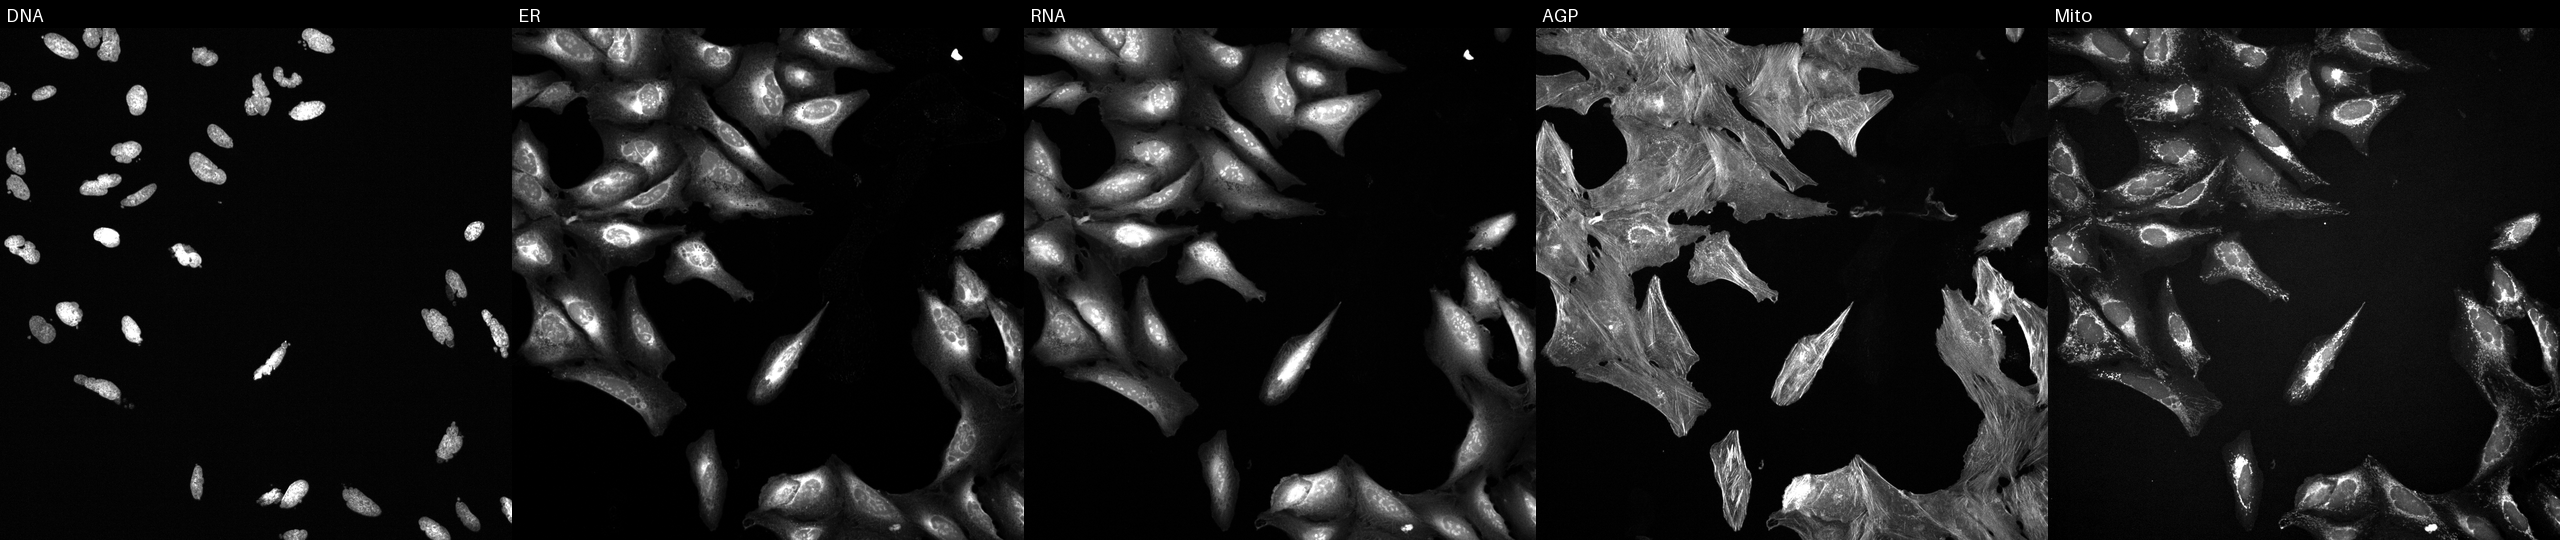
This image strip shows the five Cell Painting channels for a single field of U2OS cells exposed to a small-molecule compound [SMILES: COC(C(=O)n1cc2[nH][nH]c(=NC(O)c3ccc(N4CCN(C)CC4)cc3)c2c1)c1ccccc1]. From left to right: DNA, ER, RNA, AGP, and Mito. Source 6, plate 110000293081, well J07.